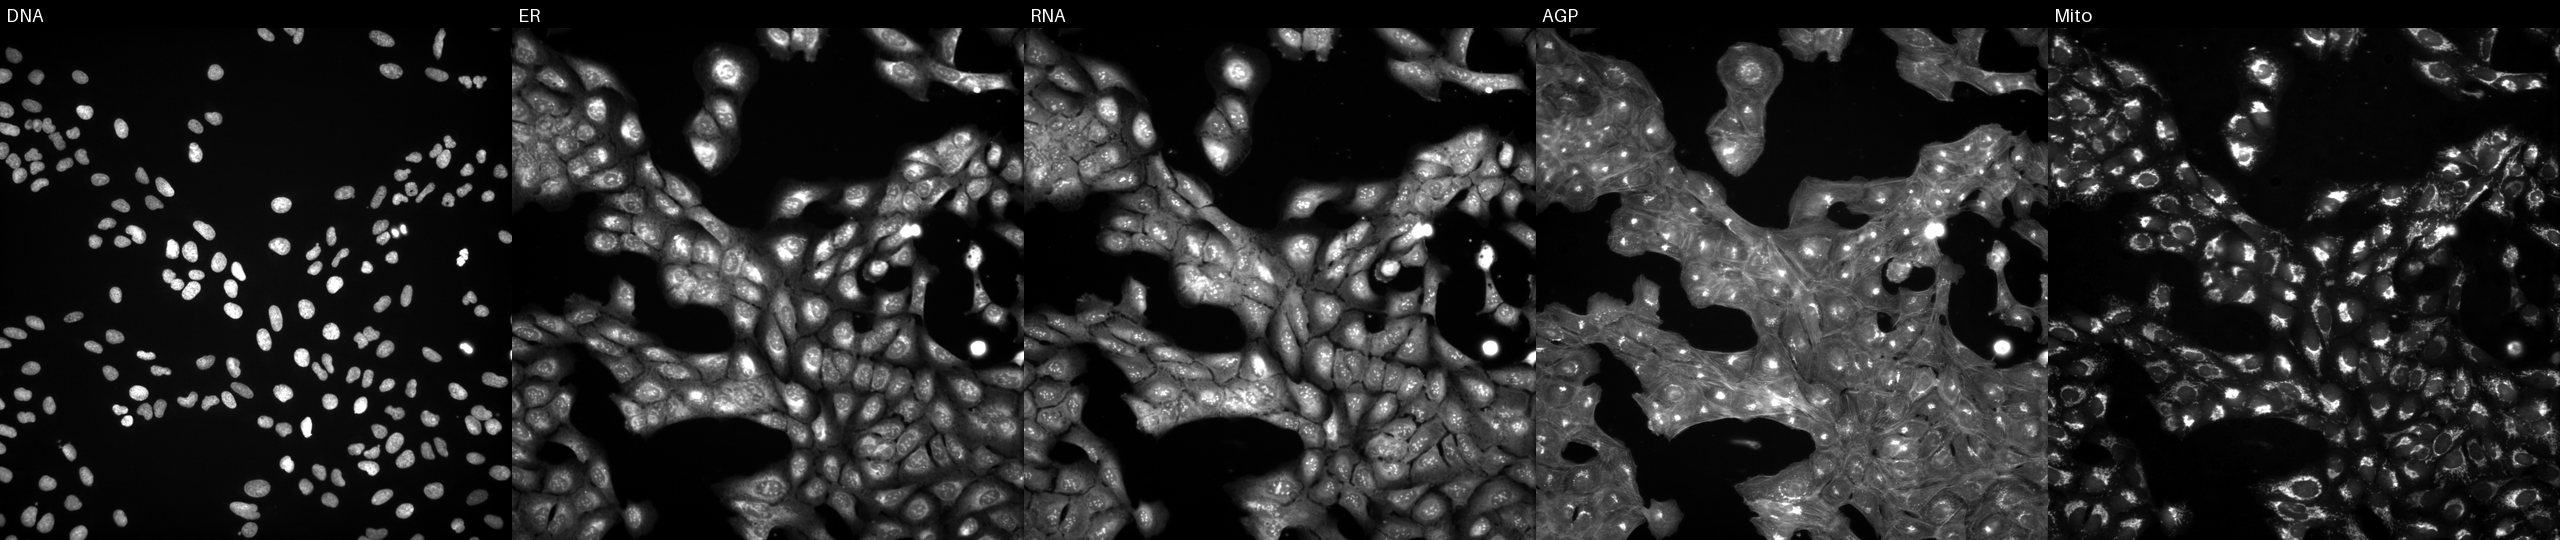
JUMP Cell Painting — COMPOUND plate. U2OS cells treated with a small-molecule compound (InChIKey NWYNCVWGTKDHBH-UHFFFAOYSA-N) (JUMP id JCP2022_061902). The five panels, left to right, show Hoechst 33342, concanavalin A, SYTO 14, phalloidin and WGA, MitoTracker.